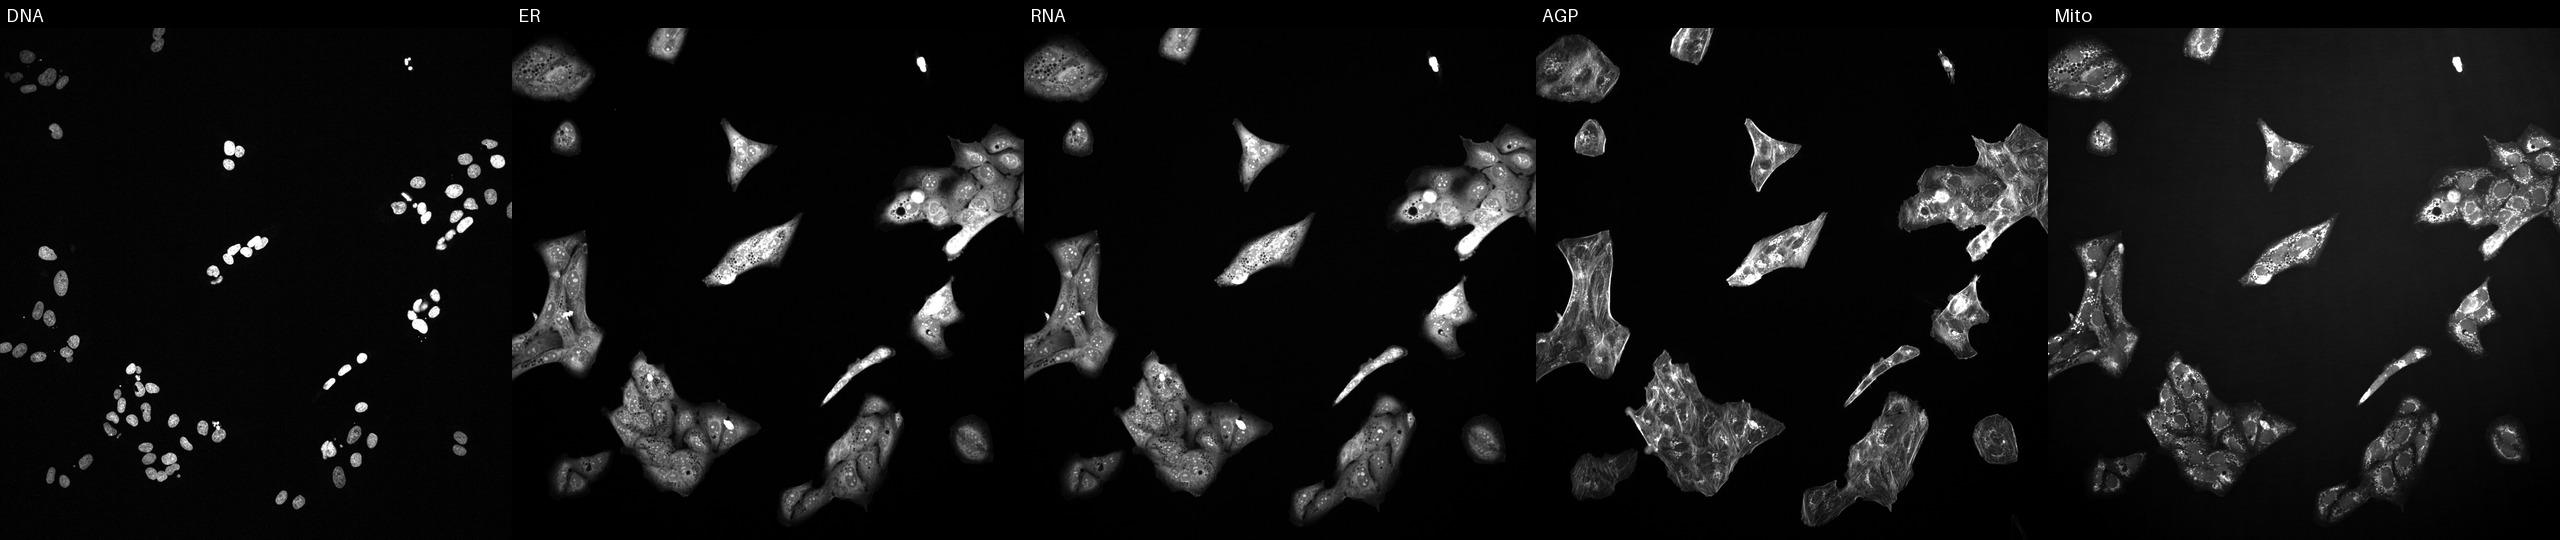
High-content fluorescence microscopy (Cell Painting). Cell line: U2OS. Perturbation: treated with a small-molecule compound (InChIKey SCELLOWTHJGVIC-UHFFFAOYSA-N) [SMILES: CC1CN(CC(=O)Nc2ccc3c(c2)Cc2cccc(-c4cc(=O)cc(N5CCOCC5)o4)c2S3)CC(C)O1]. From left to right: Hoechst 33342, concanavalin A, SYTO 14, phalloidin and WGA, MitoTracker.